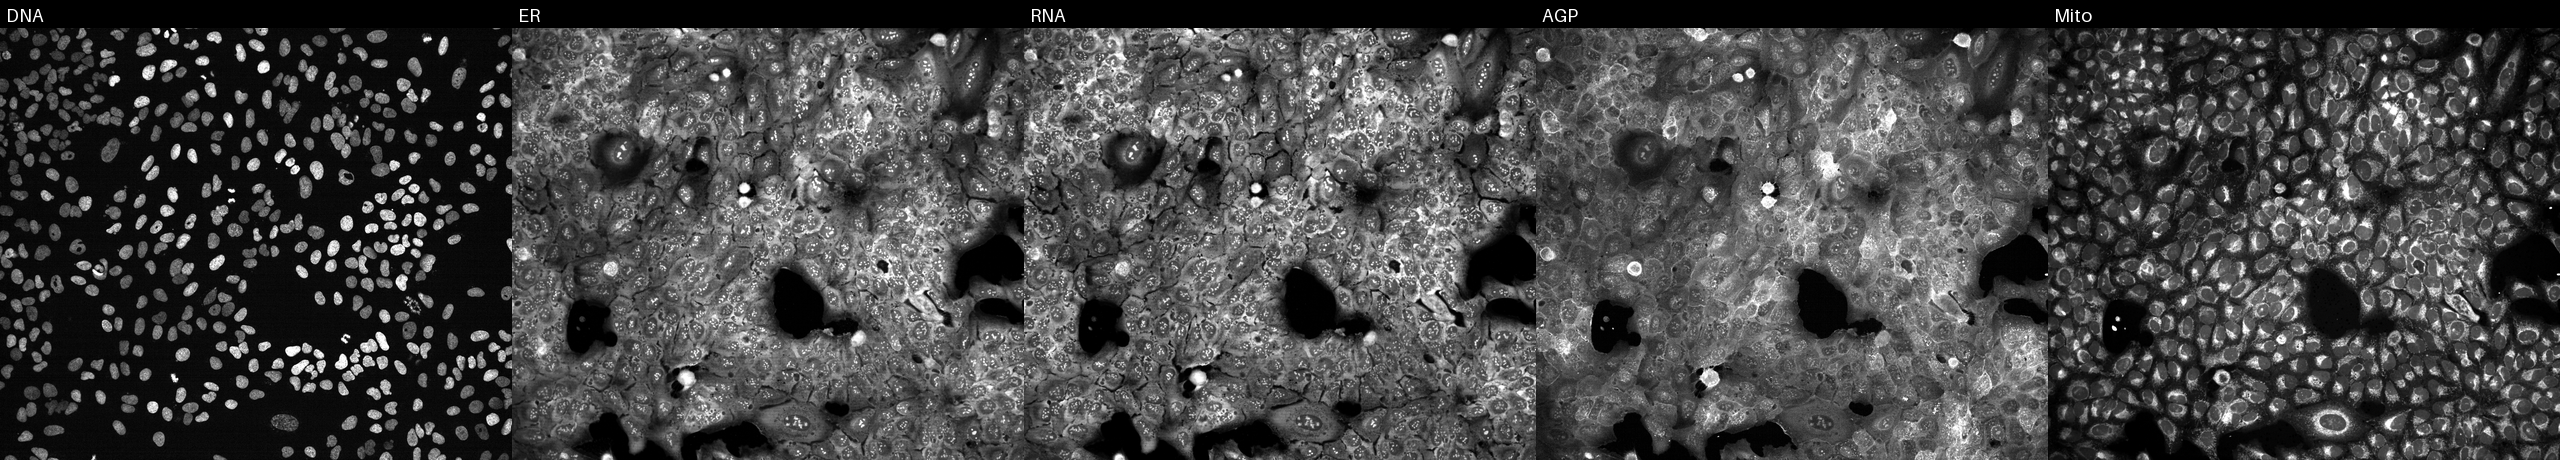
High-content fluorescence microscopy (Cell Painting). Cell line: U2OS. Perturbation: following CRISPR knockout of MFSD14A (JUMP id JCP2022_804155). From left to right: DNA (nuclei); ER (endoplasmic reticulum); RNA (nucleoli and cytoplasmic RNA); AGP (actin cytoskeleton, Golgi, and plasma membrane); Mito (mitochondria). Source 13, plate CP-CC9-R4-04, well D15.